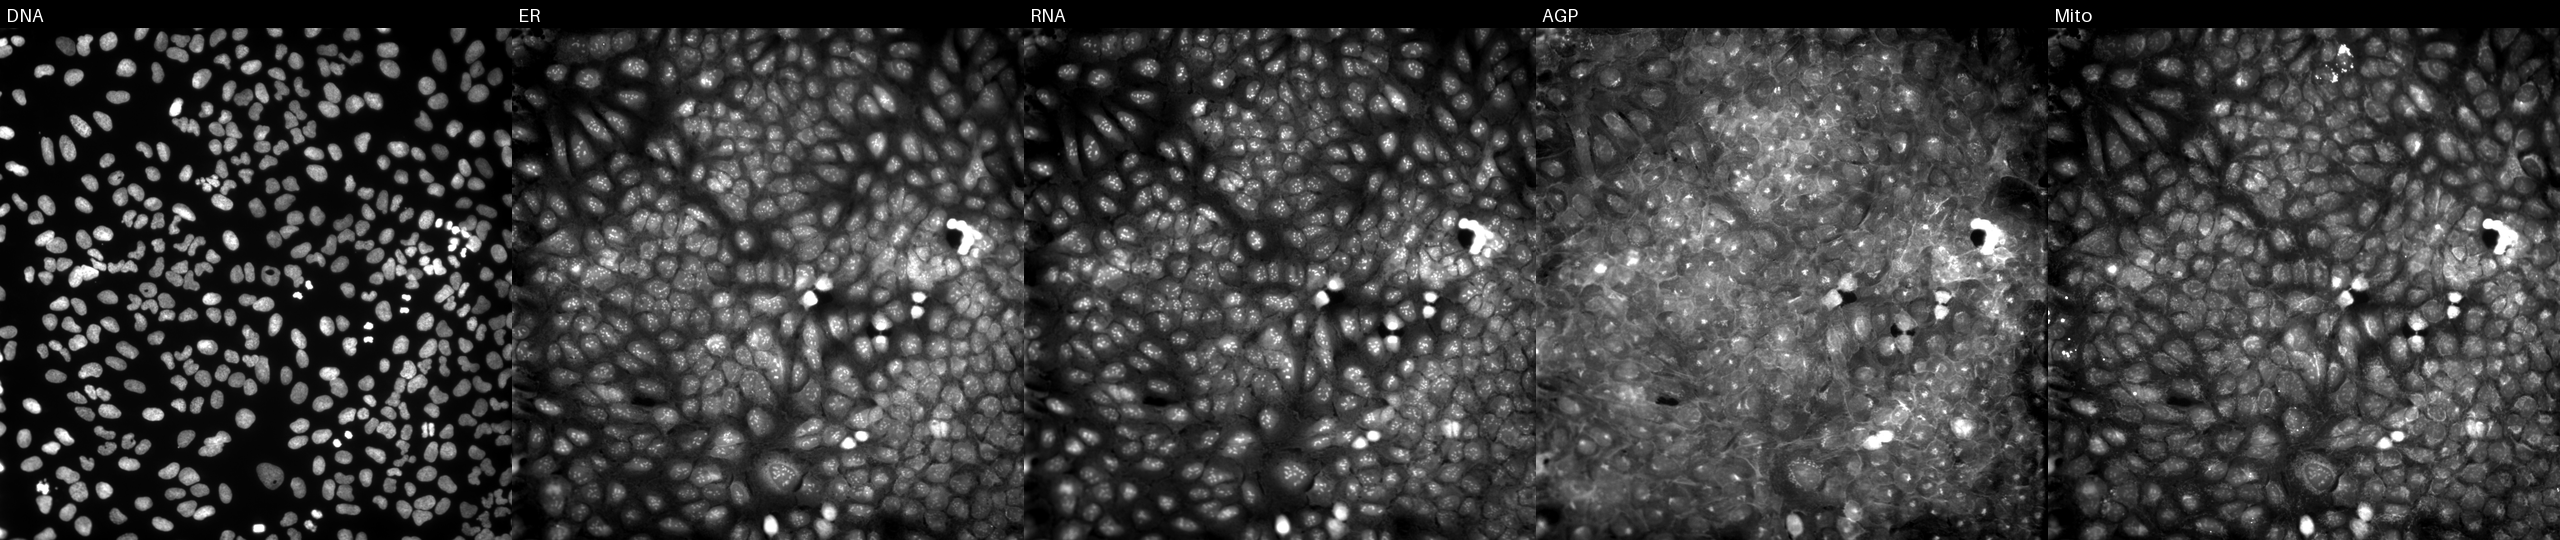
Five-channel Cell Painting image of U2OS cells perturbed with a small-molecule compound (InChIKey GQJDTSCFZWGOQN-UHFFFAOYSA-N) (JUMP id JCP2022_027107). The five panels, left to right, show Hoechst 33342, concanavalin A, SYTO 14, phalloidin and WGA, MitoTracker.